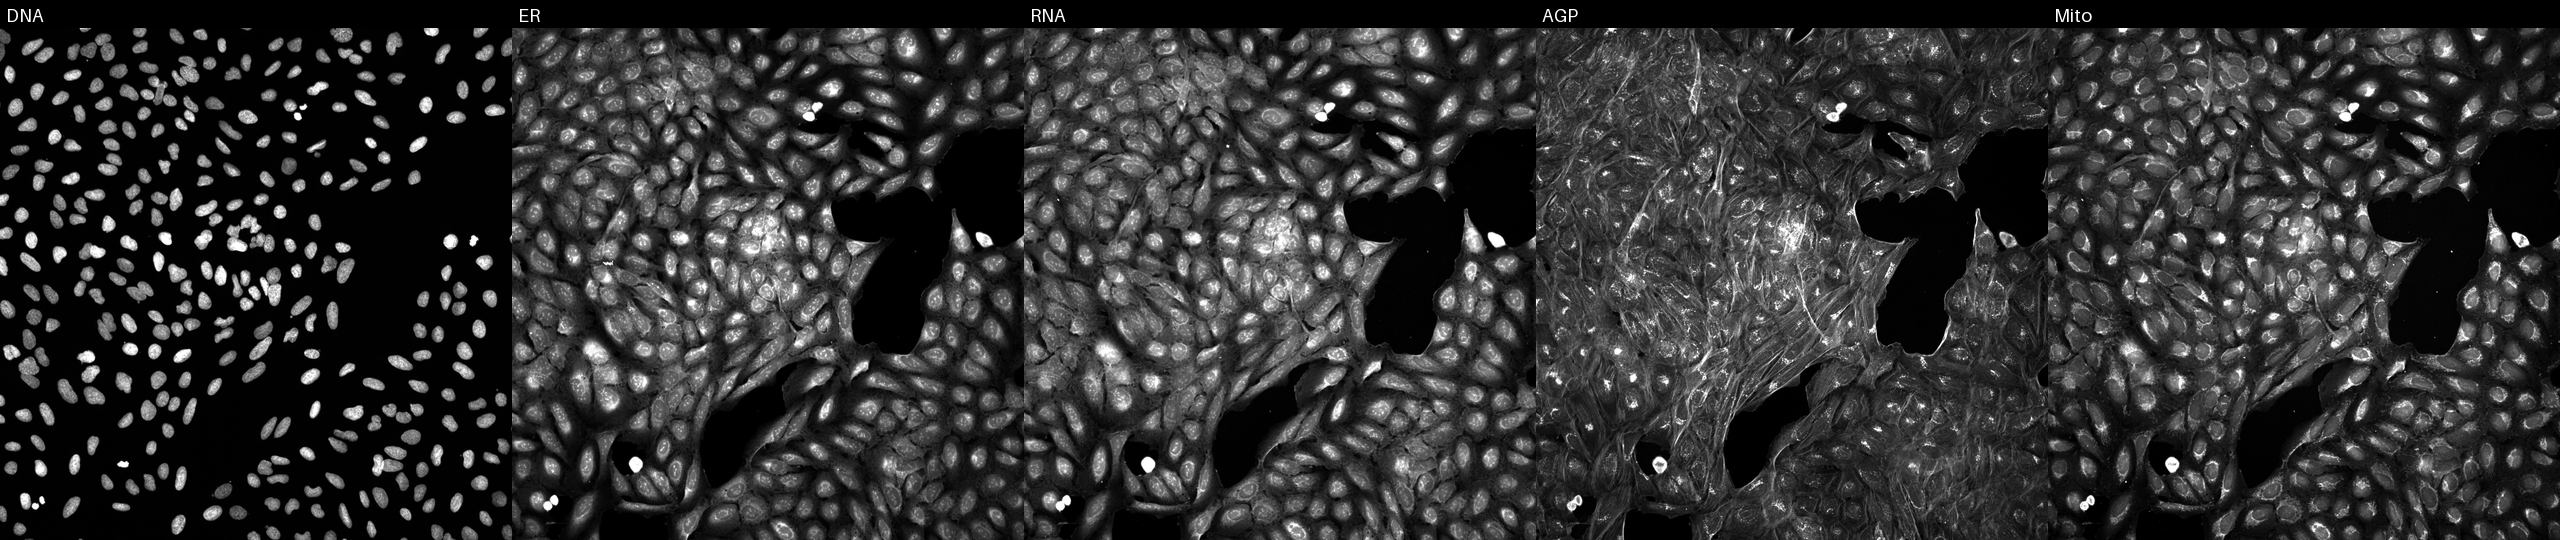
High-content fluorescence microscopy (Cell Painting). Cell line: U2OS. Perturbation: perturbed with a small-molecule compound [SMILES: Cn1cc(-c2cc(CN(CCN3CCOCC3)c3ccccc3)on2)cn1] (JUMP id JCP2022_105395). The five panels, left to right, show DNA, ER, RNA, AGP, and Mito. Source 5, plate APTJUM106, well B16.